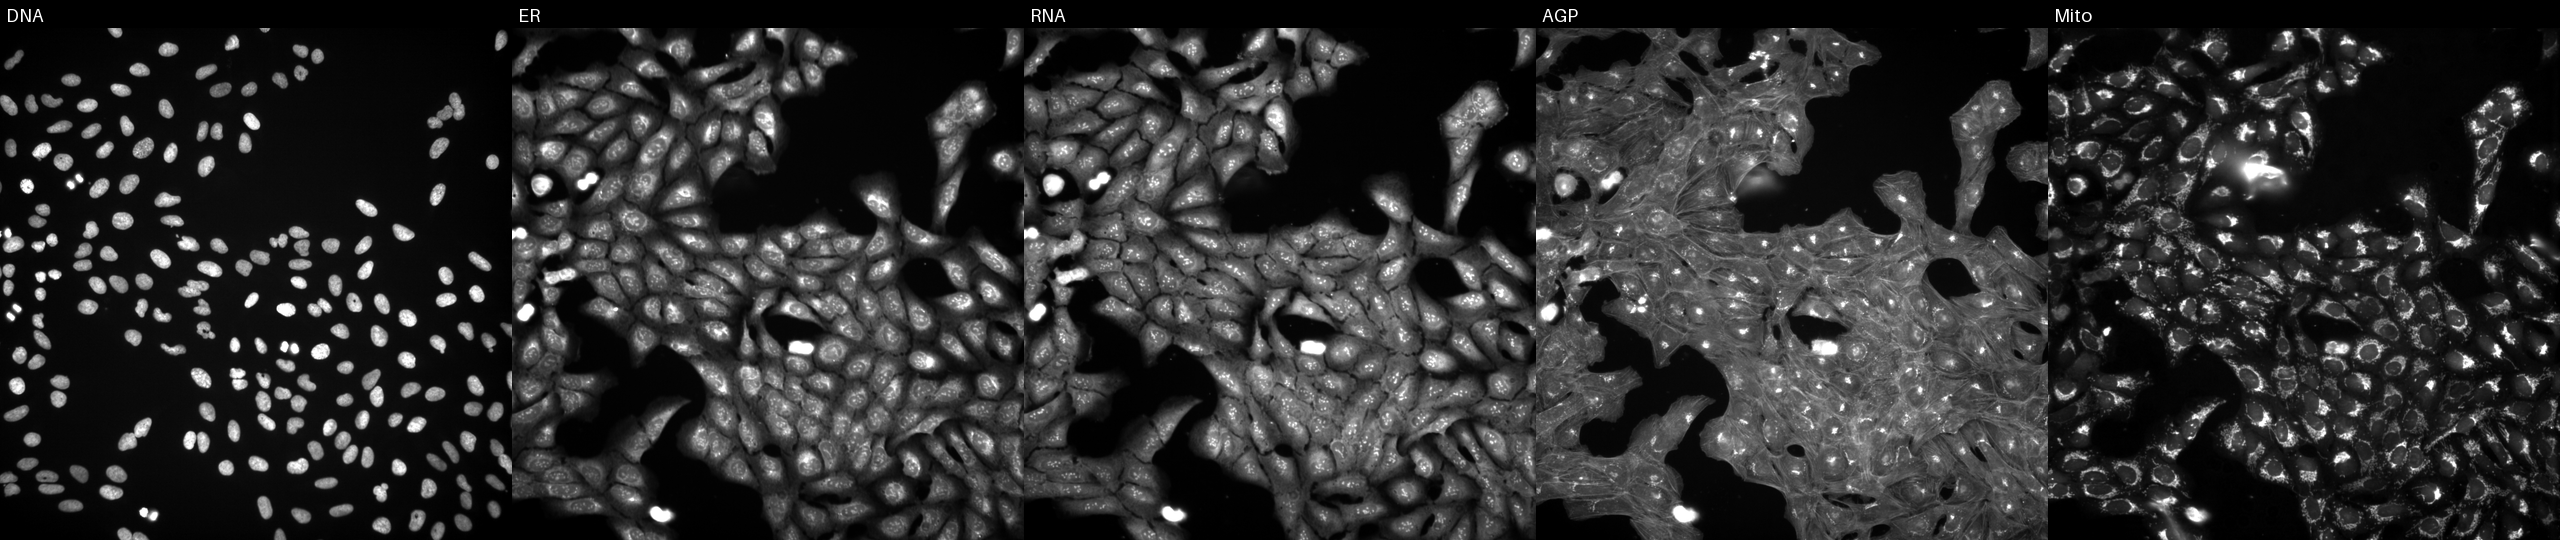
Five-channel Cell Painting image of U2OS cells treated with a small-molecule compound (InChIKey ZOUHDDZRRWYTOS-UHFFFAOYSA-N). From left to right: Hoechst 33342, concanavalin A, SYTO 14, phalloidin and WGA, MitoTracker.